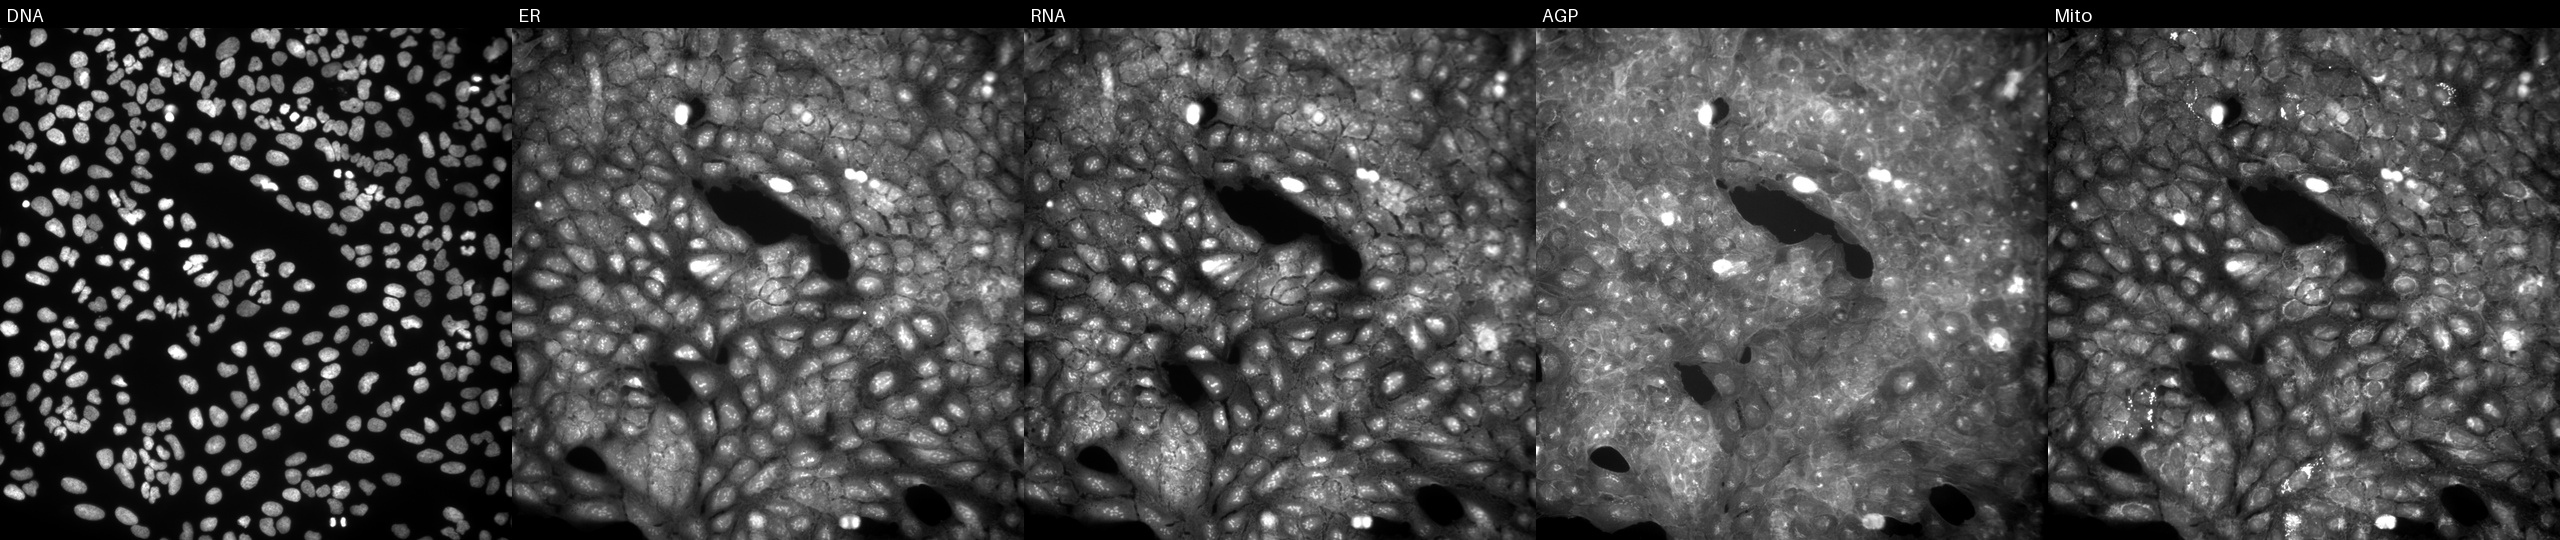
U2OS cells, Cell Painting assay, exposed to a small-molecule compound [SMILES: Cc1ccc(NC(=O)C(c2ccc(Cl)cc2)N2CCOCC2)cc1]. The five panels, left to right, show DNA, ER, RNA, AGP, and Mito. Each panel is percentile-stretched 16-bit fluorescence. Source 9, plate GR00003382, well E40.